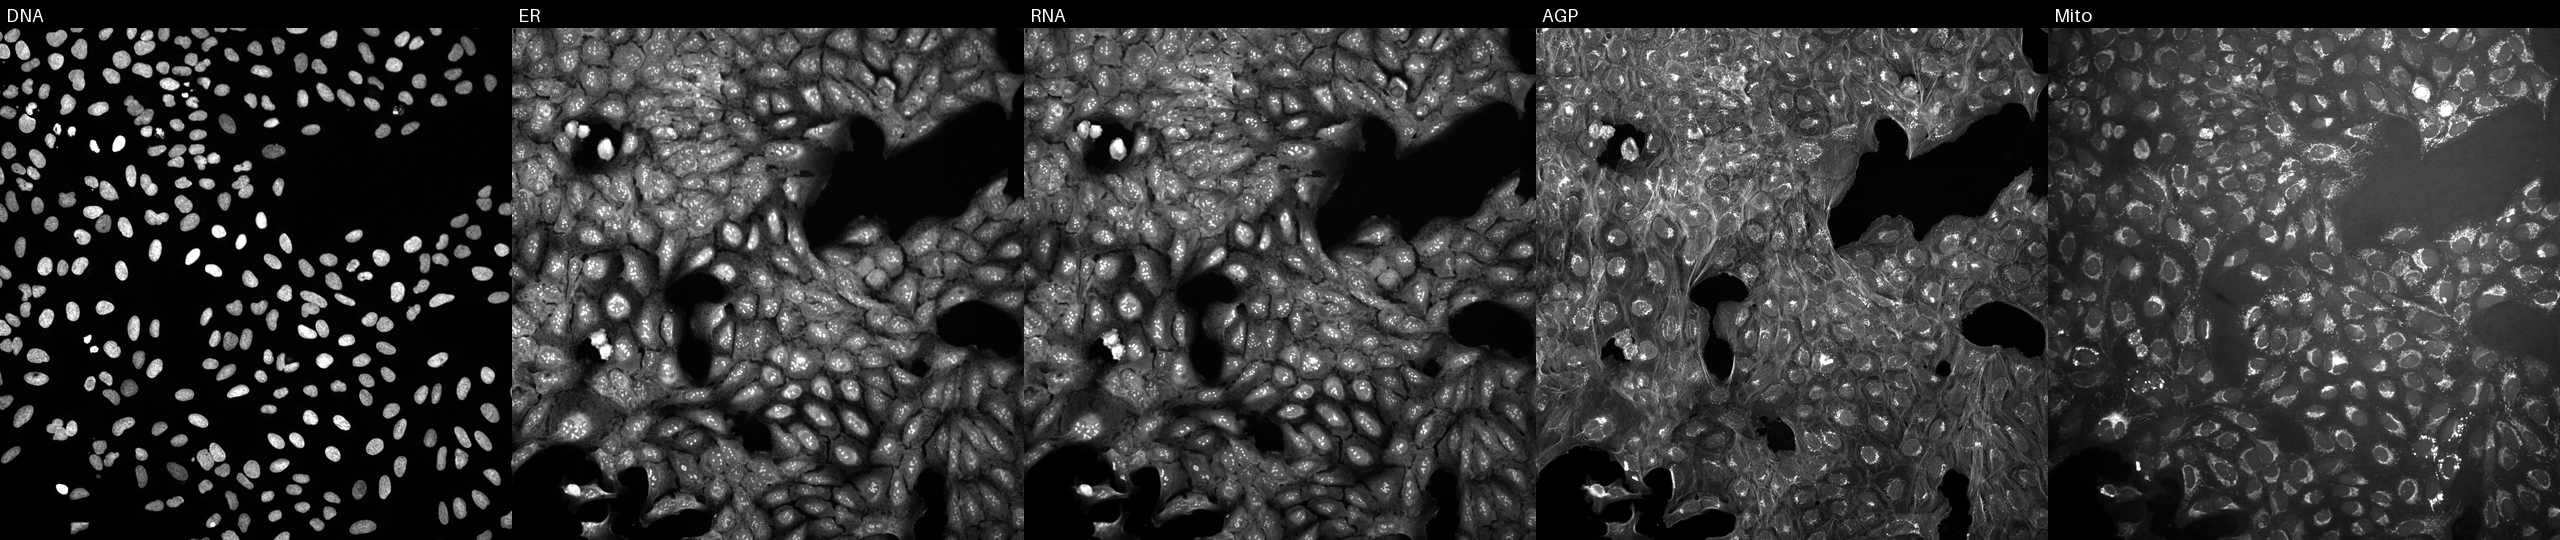
This image strip shows the five Cell Painting channels for a single field of U2OS cells exposed to a small-molecule compound (InChIKey VJFCJCOJQMMLEX-UHFFFAOYSA-N). Channels (left→right): DNA (nuclei); ER (endoplasmic reticulum); RNA (nucleoli and cytoplasmic RNA); AGP (actin cytoskeleton, Golgi, and plasma membrane); Mito (mitochondria). Source 10, plate Dest210531-152149, well C14.